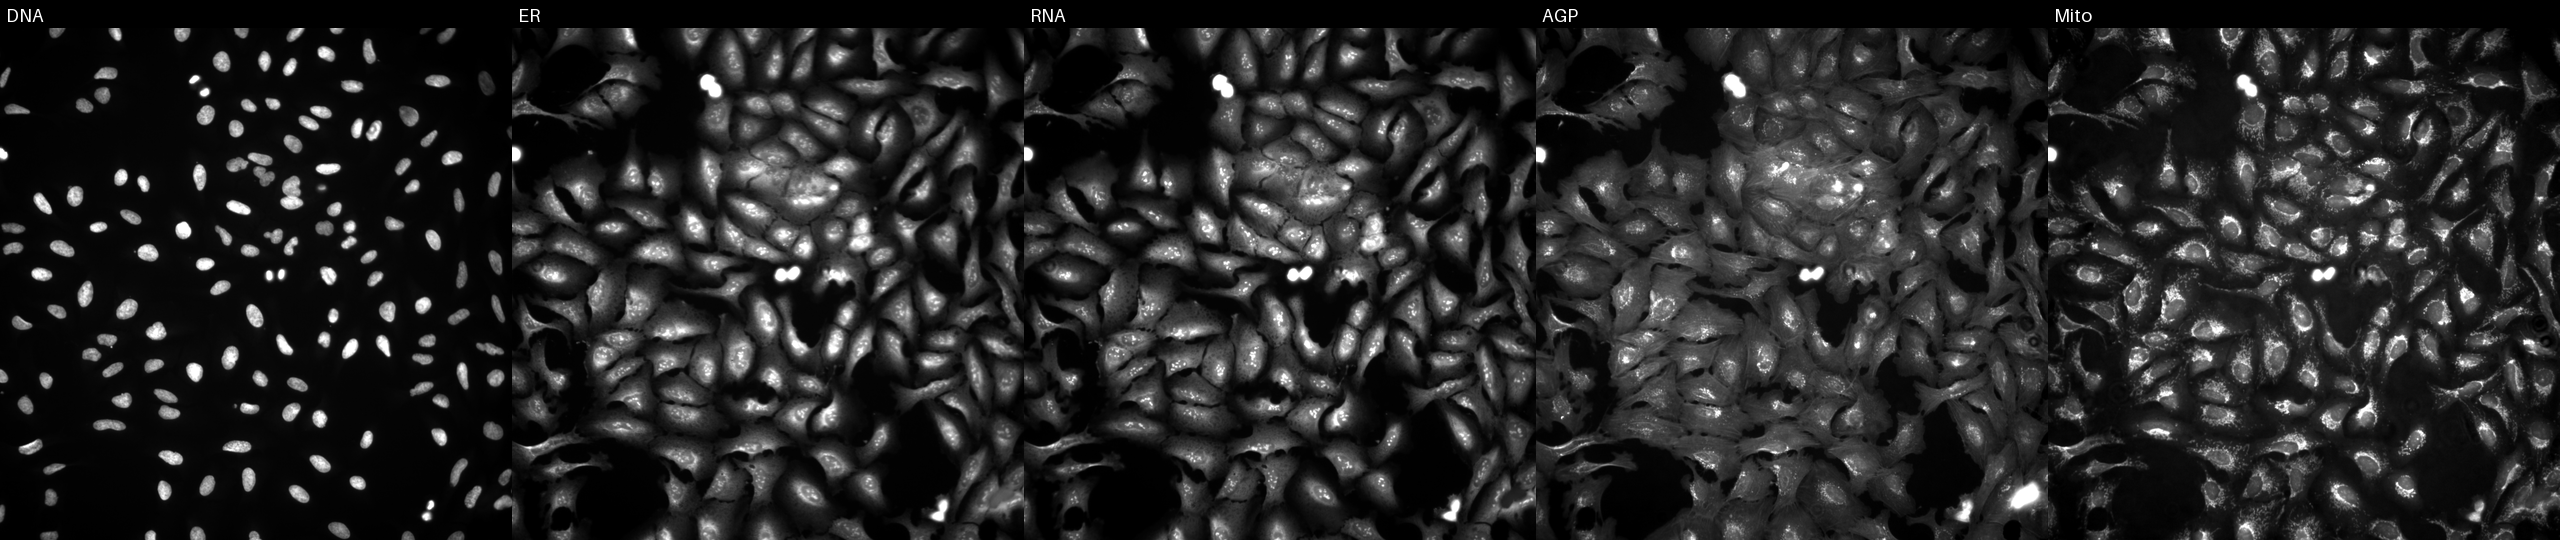
High-content fluorescence microscopy (Cell Painting). Cell line: U2OS. Perturbation: overexpressing TIMM10B via ORF transduction. Panels show, left to right, Hoechst 33342, concanavalin A, SYTO 14, phalloidin and WGA, MitoTracker.